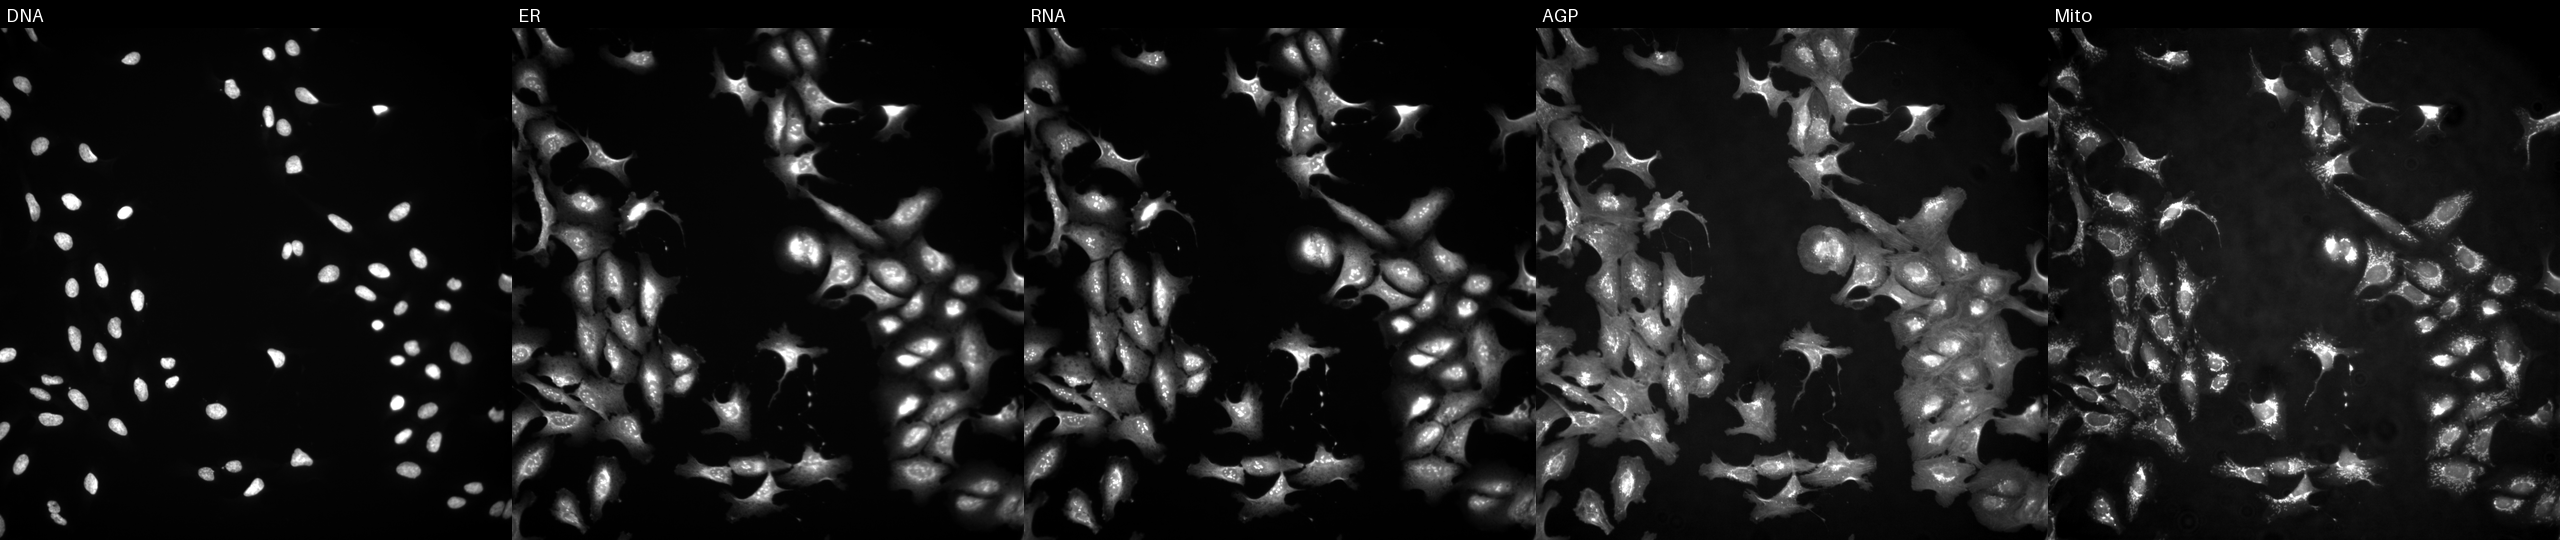
Five-channel Cell Painting image of U2OS cells in an empty control well (no perturbation) (JUMP id JCP2022_999999). Channels (left→right): DNA (nuclei); ER (endoplasmic reticulum); RNA (nucleoli and cytoplasmic RNA); AGP (actin cytoskeleton, Golgi, and plasma membrane); Mito (mitochondria).